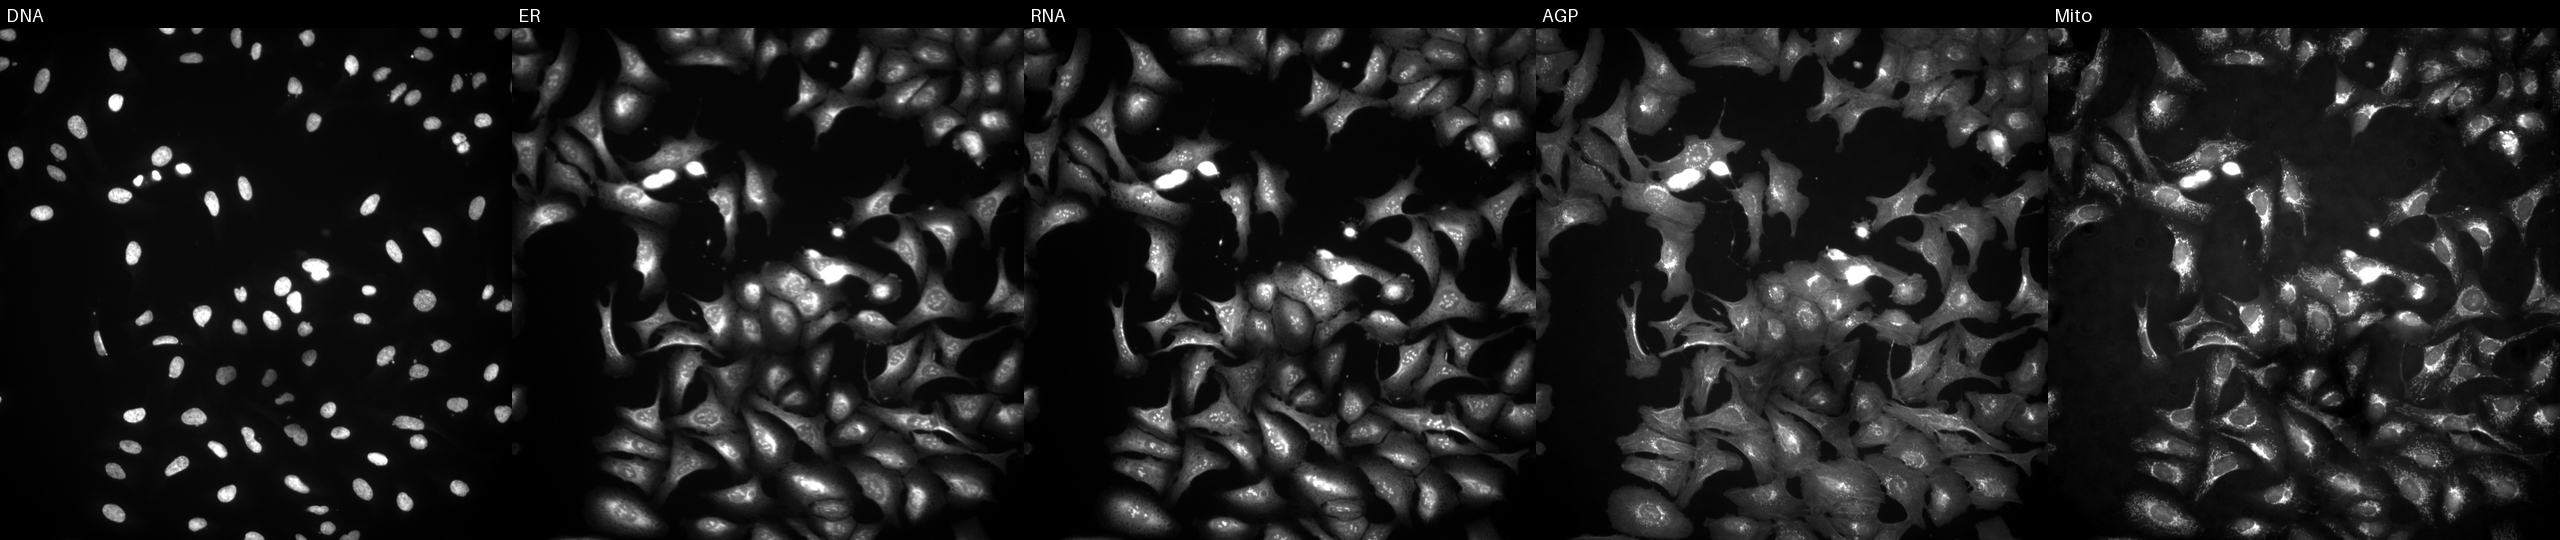
High-content fluorescence microscopy (Cell Painting). Cell line: U2OS. Perturbation: with DNM3 overexpressed (ORF). From left to right: Hoechst 33342, concanavalin A, SYTO 14, phalloidin and WGA, MitoTracker.